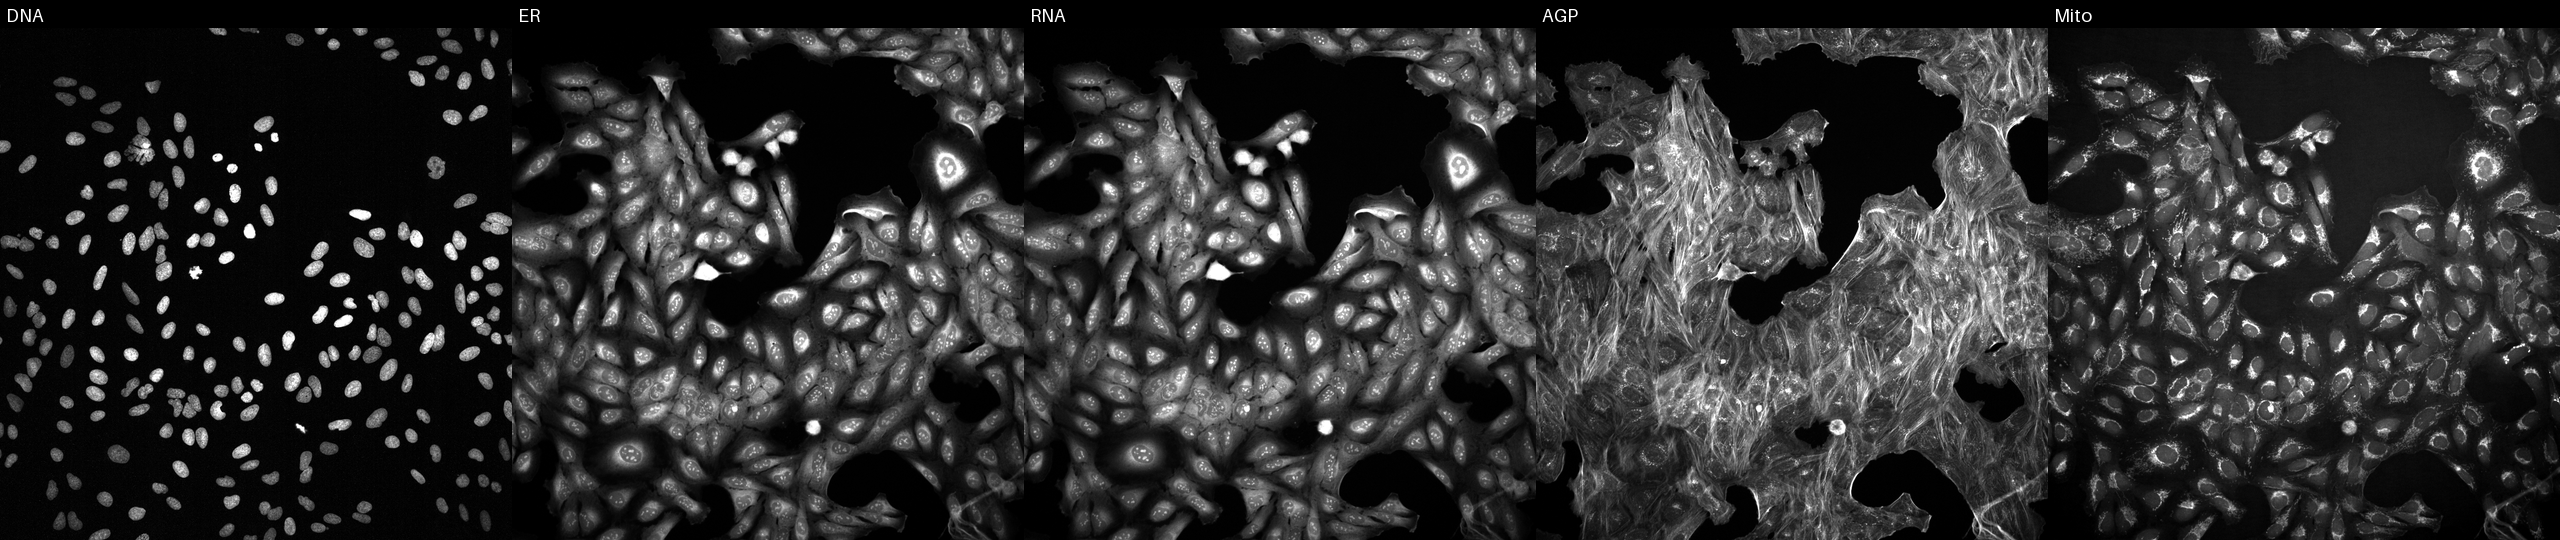
JUMP Cell Painting — COMPOUND plate. U2OS cells exposed to DMSO alone as a negative control. The five panels, left to right, show DNA, ER, RNA, AGP, and Mito.